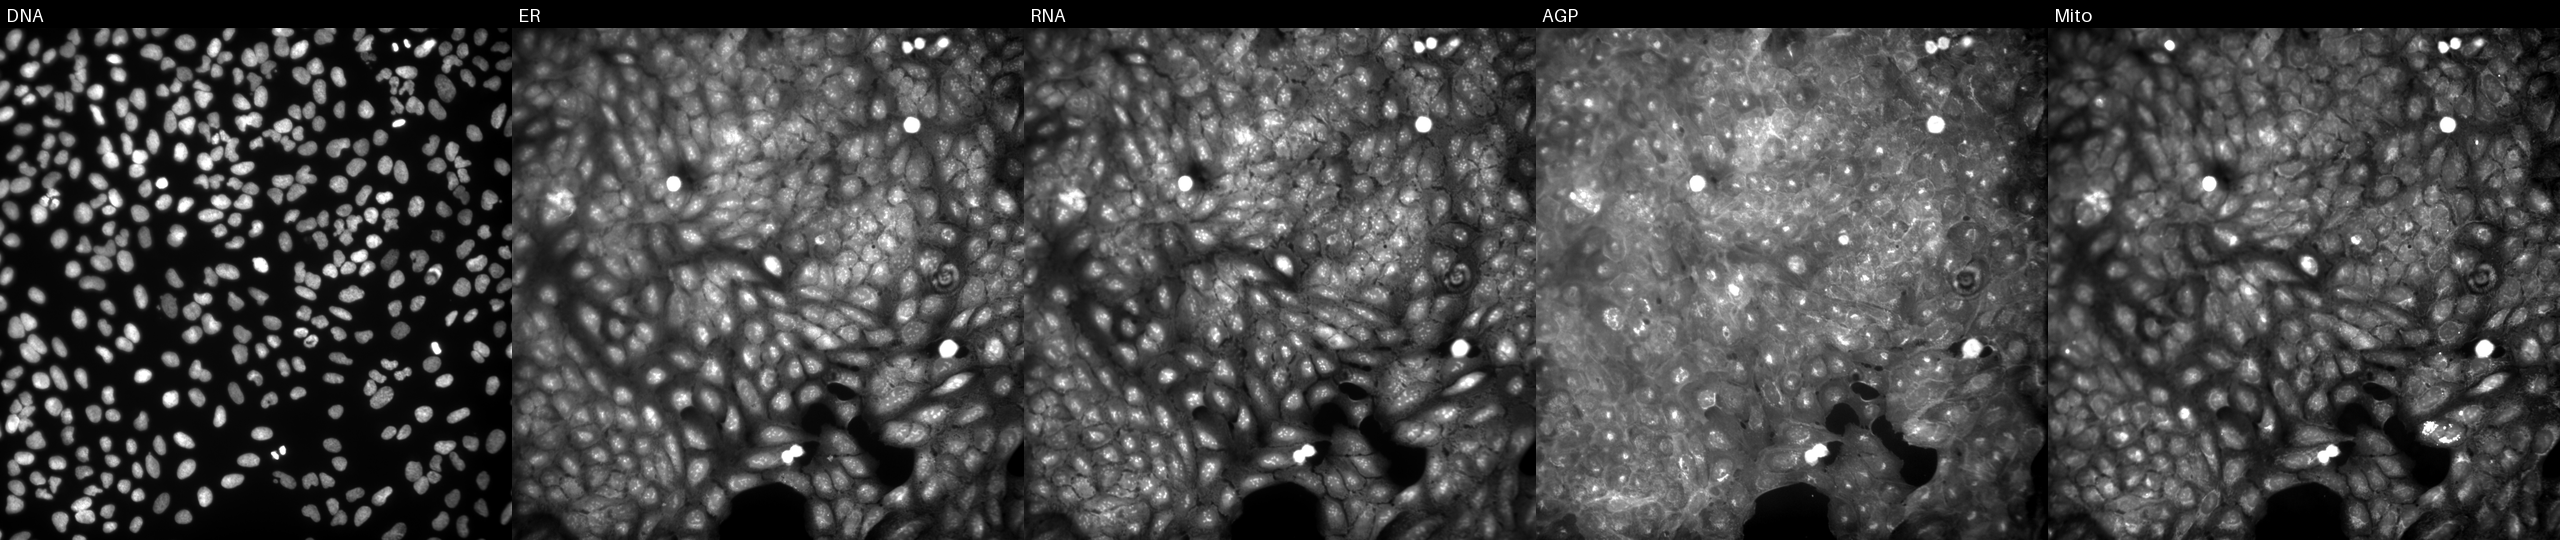
U2OS cells, Cell Painting assay, exposed to DMSO alone as a negative control. From left to right: DNA (nuclei); ER (endoplasmic reticulum); RNA (nucleoli and cytoplasmic RNA); AGP (actin cytoskeleton, Golgi, and plasma membrane); Mito (mitochondria). Each panel is percentile-stretched 16-bit fluorescence.